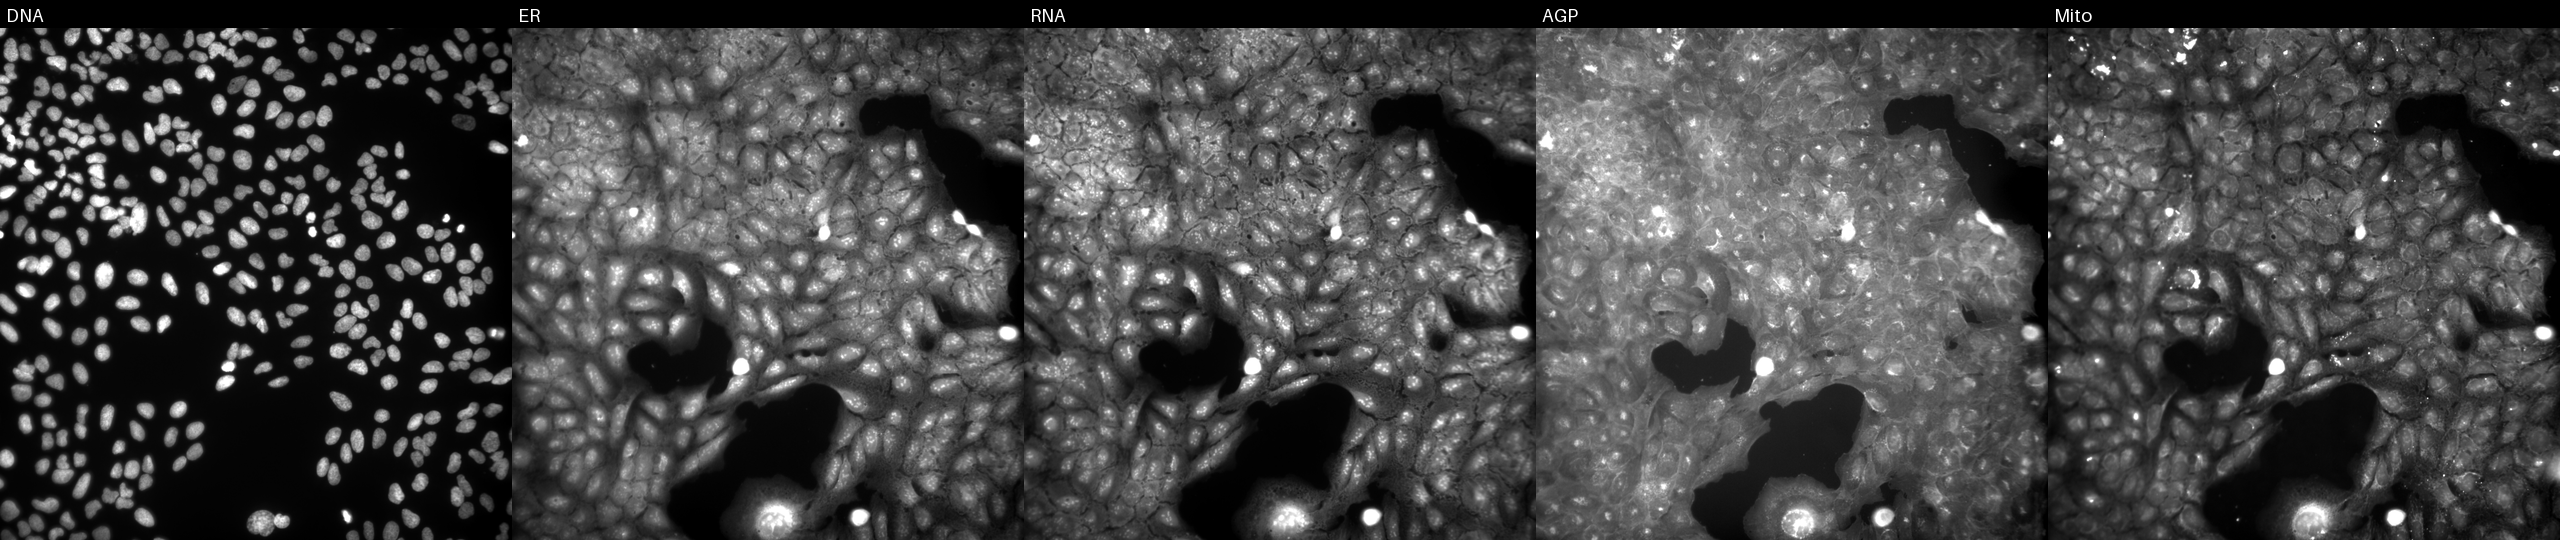
U2OS cells, Cell Painting assay, treated with a small-molecule compound (InChIKey YNGNUHTTXYBQEY-UHFFFAOYSA-N) [SMILES: Cc1cc2nc(-c3ccc(C)c(N)c3)oc2cc1C]. Panels show, left to right, Hoechst 33342, concanavalin A, SYTO 14, phalloidin and WGA, MitoTracker. Each panel is percentile-stretched 16-bit fluorescence. Source 9, plate GR00003381, well E43.